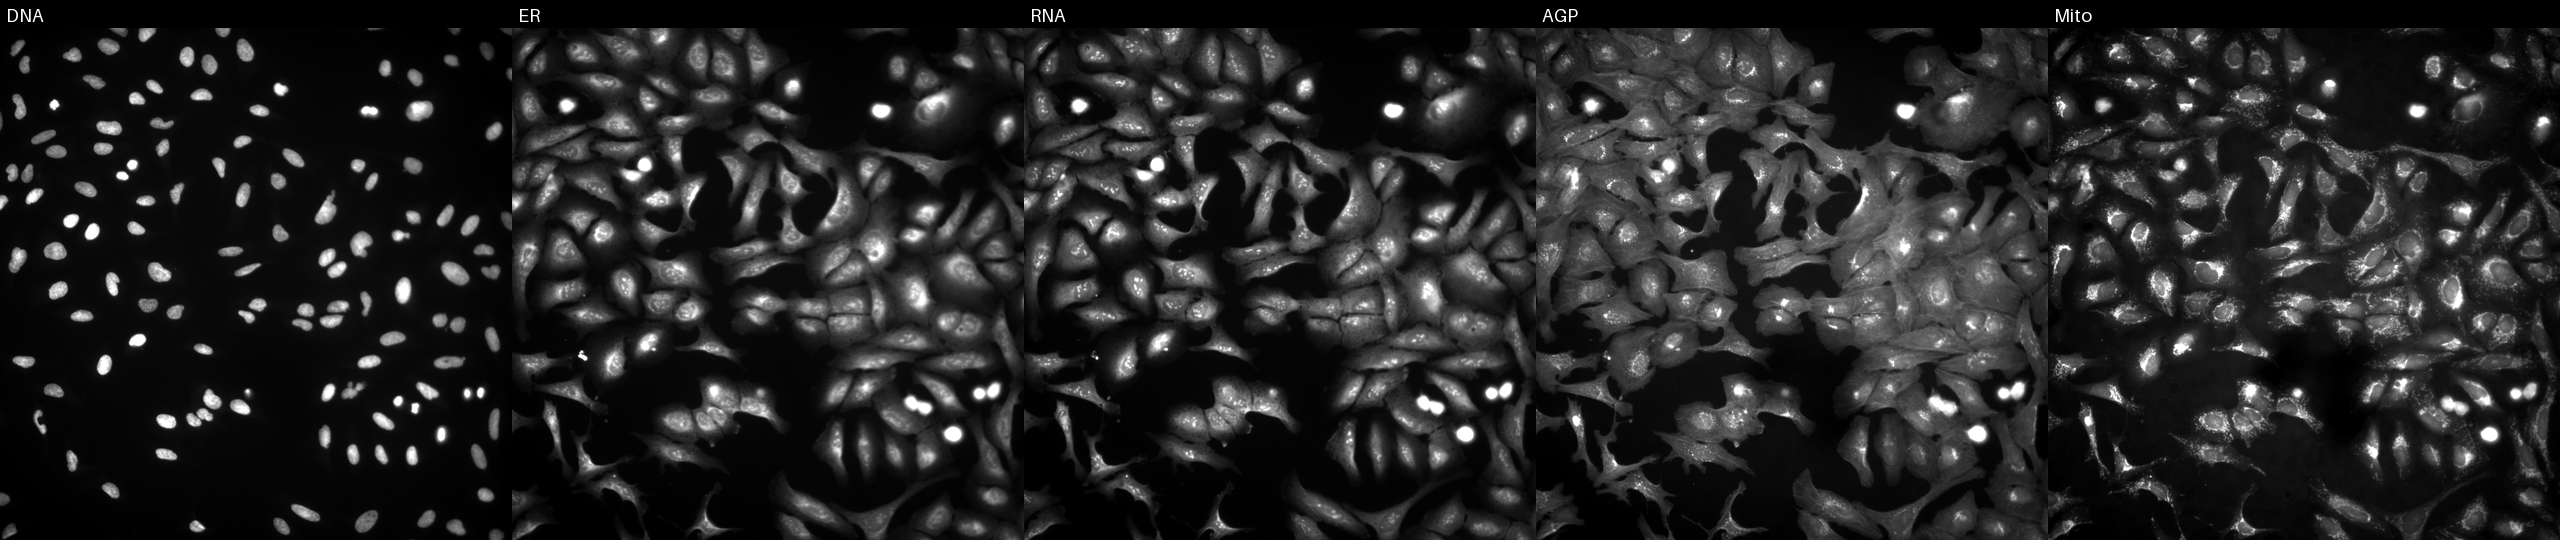
High-content fluorescence microscopy (Cell Painting). Cell line: U2OS. Perturbation: expressing LacZ (ORF negative control). Panels show, left to right, DNA (nuclei); ER (endoplasmic reticulum); RNA (nucleoli and cytoplasmic RNA); AGP (actin cytoskeleton, Golgi, and plasma membrane); Mito (mitochondria). Source 4, plate BR00124790, well H18.